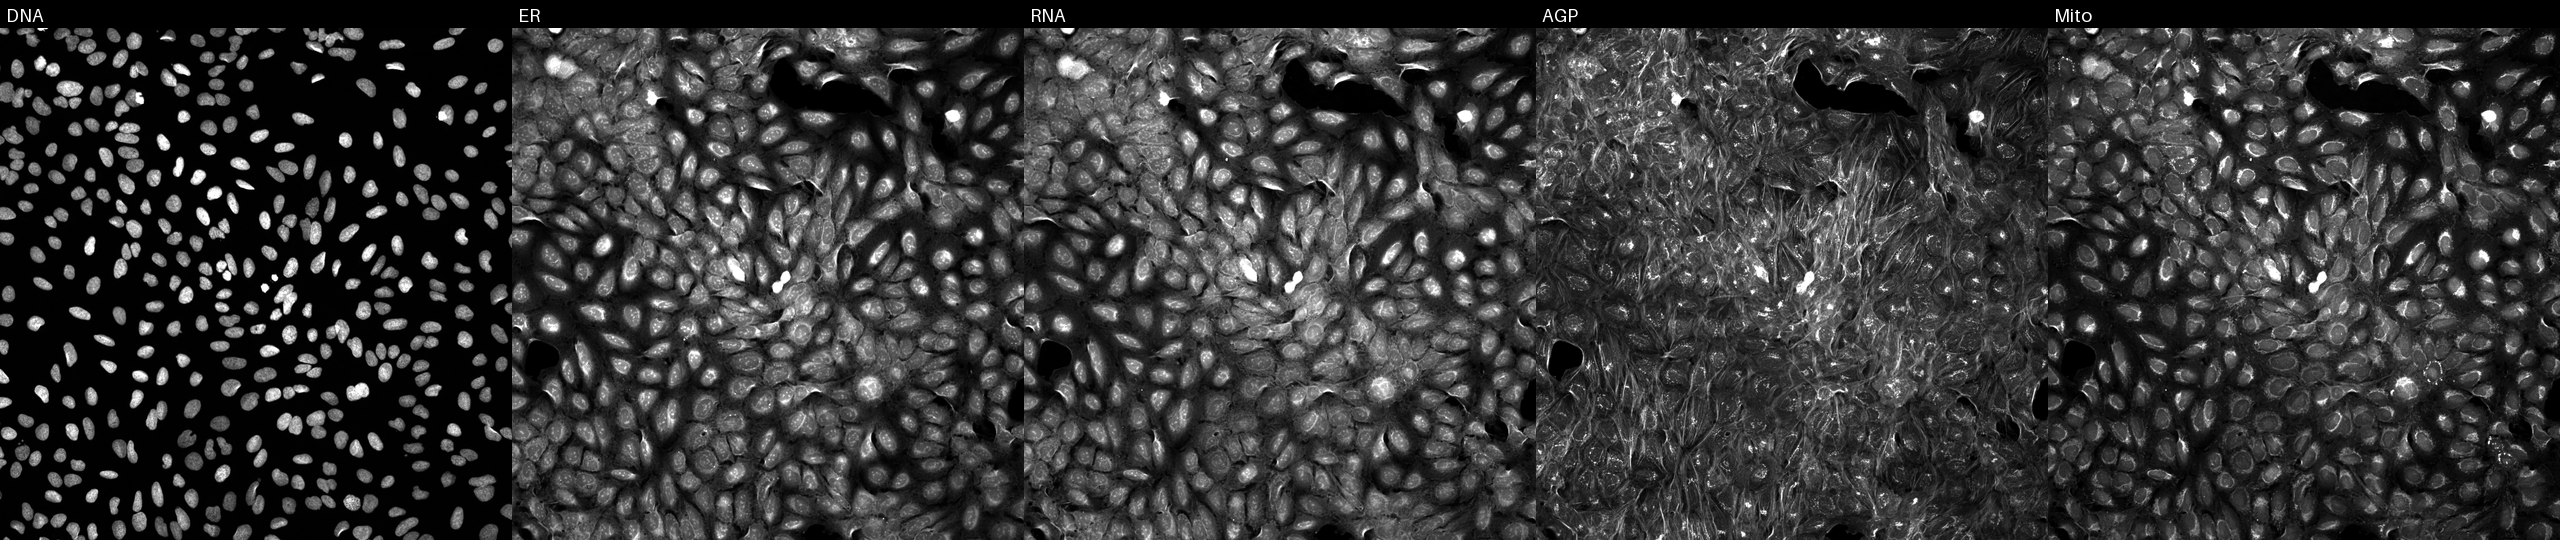
Five-channel Cell Painting image of U2OS cells exposed to a small-molecule compound [SMILES: Cc1cc(=NC(c2cccc(F)c2)c2ccccn2)[nH]cn1] (JUMP id JCP2022_017673). Panels show, left to right, DNA (nuclei); ER (endoplasmic reticulum); RNA (nucleoli and cytoplasmic RNA); AGP (actin cytoskeleton, Golgi, and plasma membrane); Mito (mitochondria). Source 5, plate APTJUM106, well O04.